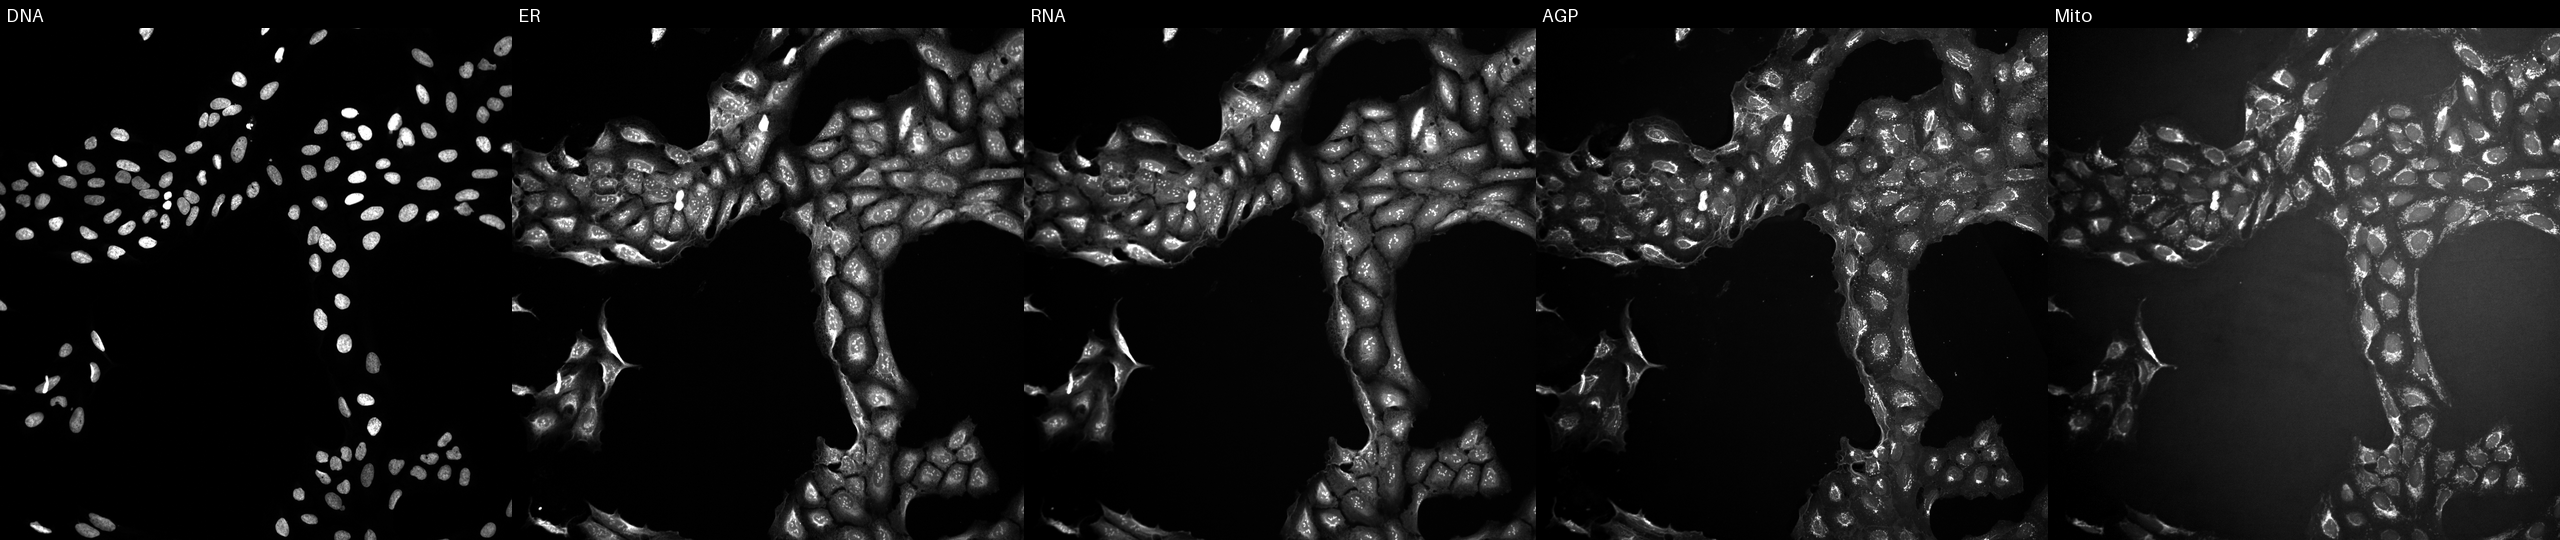
This image strip shows the five Cell Painting channels for a single field of U2OS cells treated with a small-molecule compound (InChIKey ULYONBAOIMCNEH-UHFFFAOYSA-N). The five panels, left to right, show DNA (nuclei); ER (endoplasmic reticulum); RNA (nucleoli and cytoplasmic RNA); AGP (actin cytoskeleton, Golgi, and plasma membrane); Mito (mitochondria). Source 10, plate Dest210803-153958, well H23.